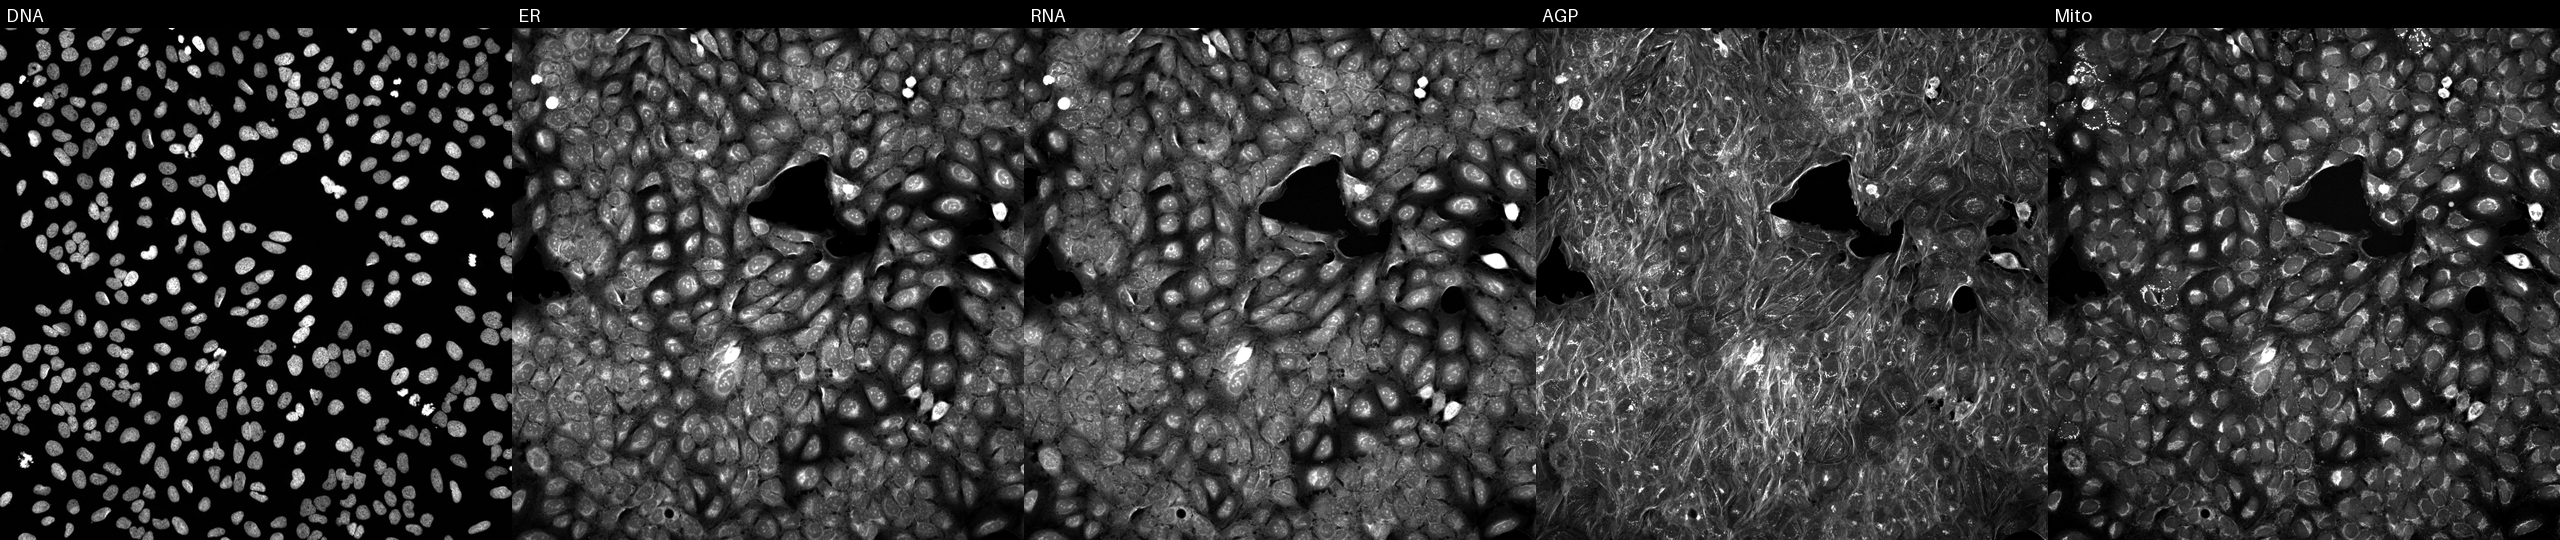
High-content fluorescence microscopy (Cell Painting). Cell line: U2OS. Perturbation: treated with a small-molecule compound. The five panels, left to right, show DNA (nuclei); ER (endoplasmic reticulum); RNA (nucleoli and cytoplasmic RNA); AGP (actin cytoskeleton, Golgi, and plasma membrane); Mito (mitochondria).